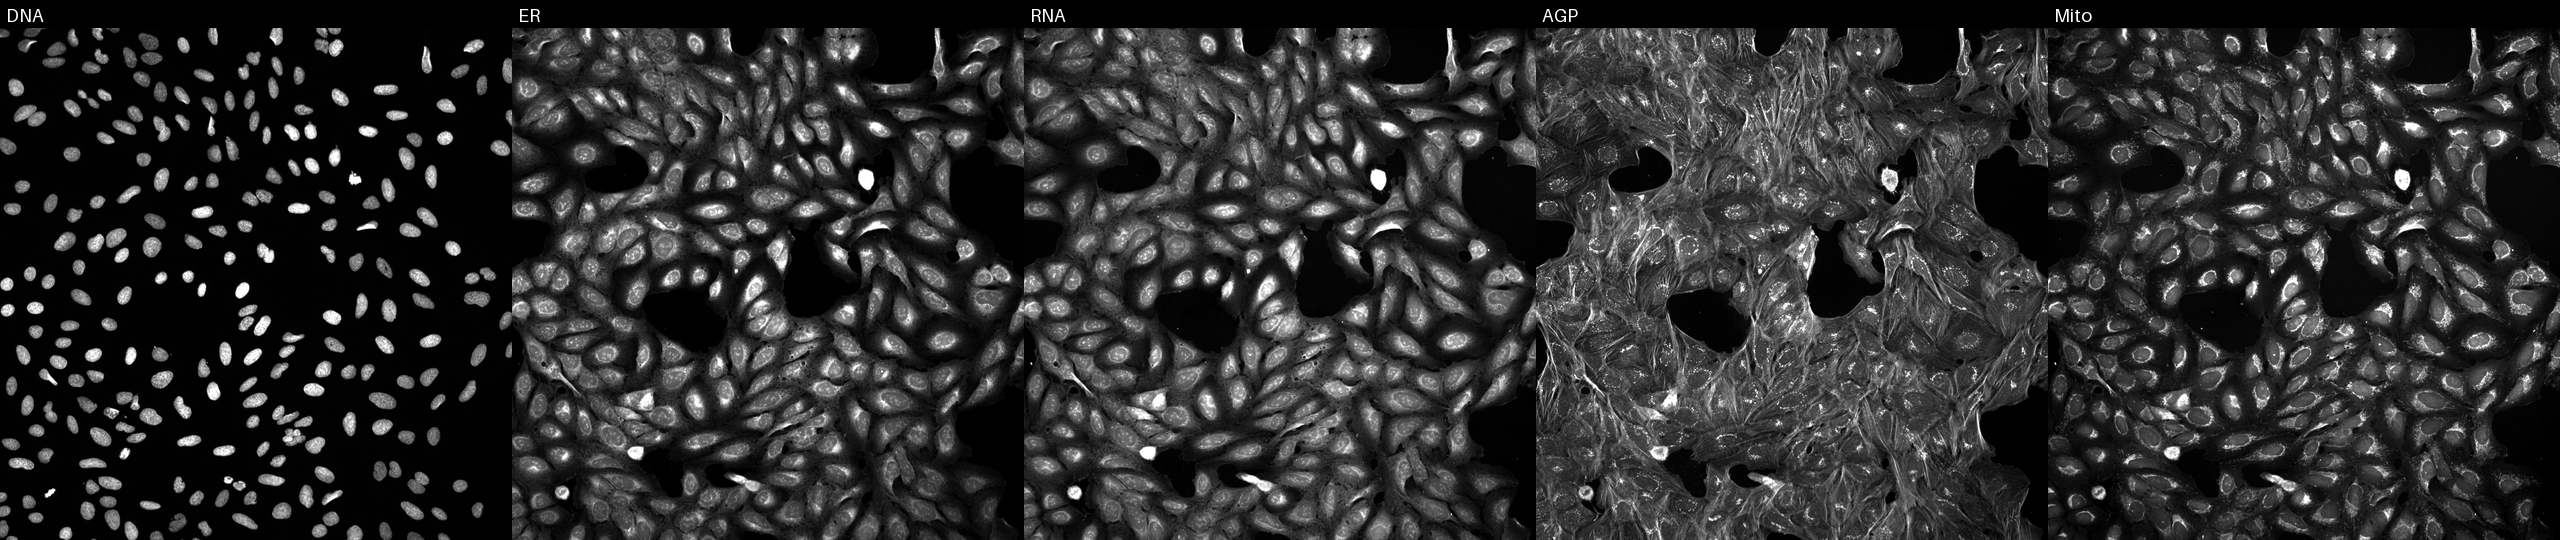
The five panels, left to right, show DNA, ER, RNA, AGP, and Mito. U2OS osteosarcoma cells treated with a small-molecule compound (InChIKey AZYDQCGCBQYFSE-UHFFFAOYSA-N). Cell Painting assay, JUMP-CP dataset.